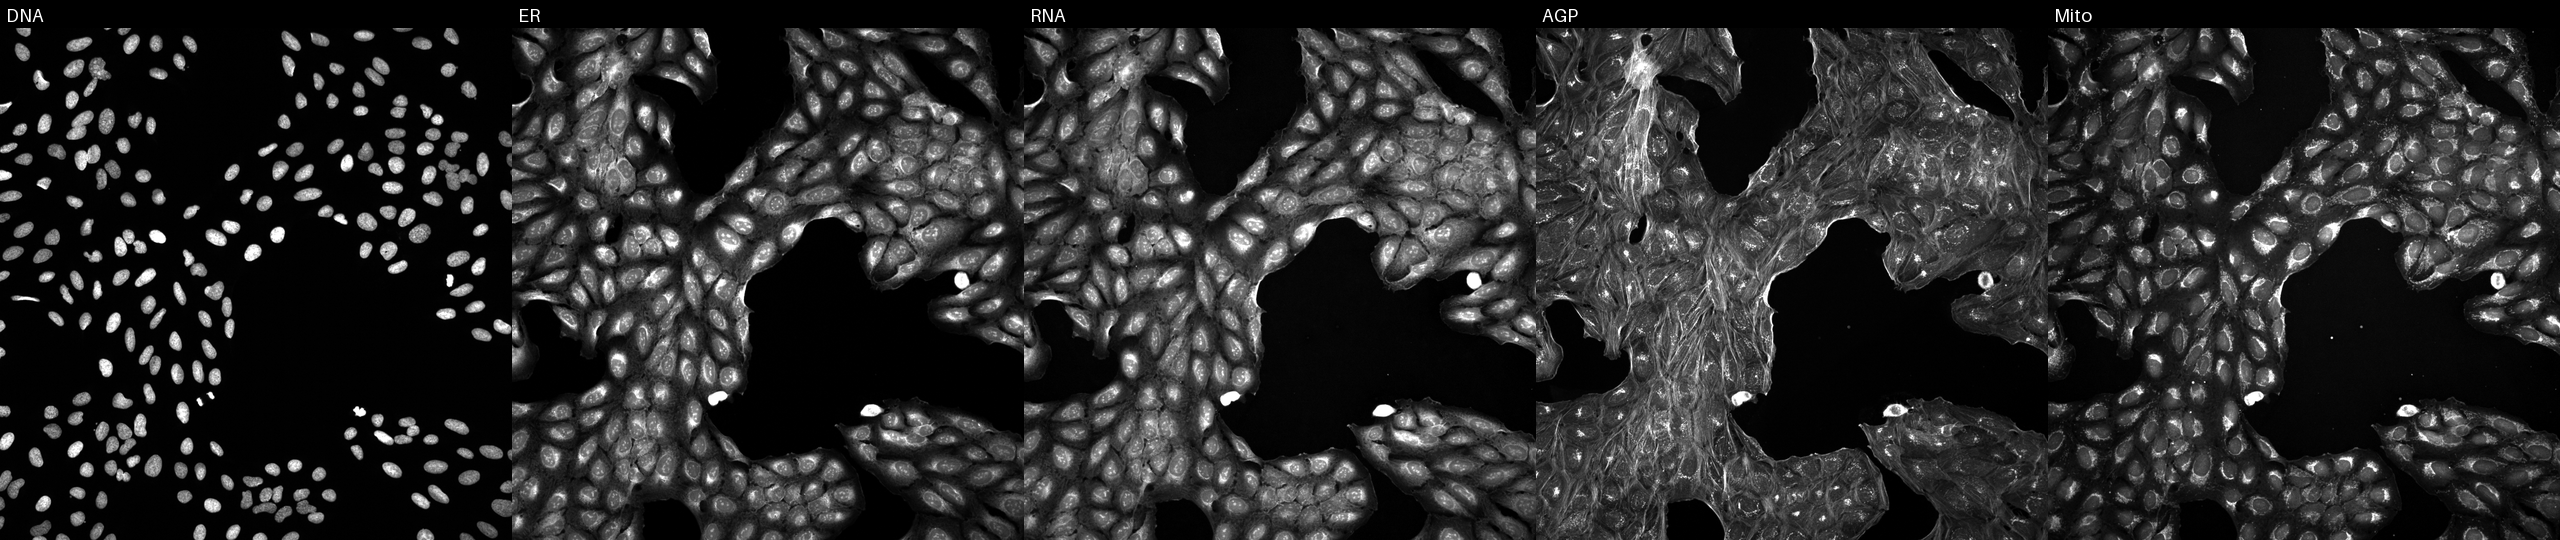
This image strip shows the five Cell Painting channels for a single field of U2OS cells exposed to a small-molecule compound (InChIKey HGVDHZBSSITLCT-UHFFFAOYSA-N) (JUMP id JCP2022_030094). Panels show, left to right, DNA, ER, RNA, AGP, and Mito.